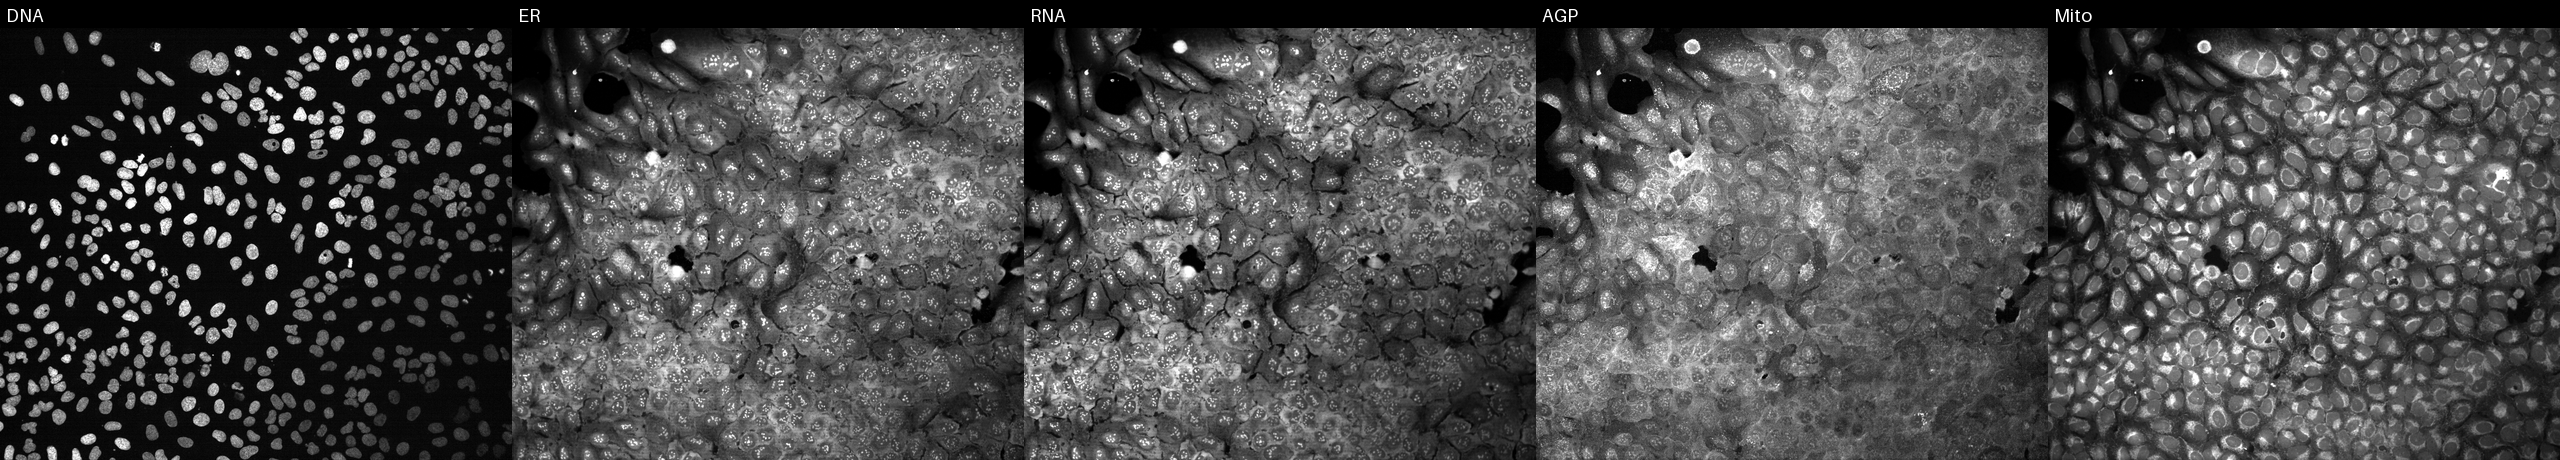
This image strip shows the five Cell Painting channels for a single field of U2OS cells with LPO knocked out by CRISPR. Panels show, left to right, DNA (nuclei); ER (endoplasmic reticulum); RNA (nucleoli and cytoplasmic RNA); AGP (actin cytoskeleton, Golgi, and plasma membrane); Mito (mitochondria). Source 13, plate CP-CC9-R5-01, well O20.